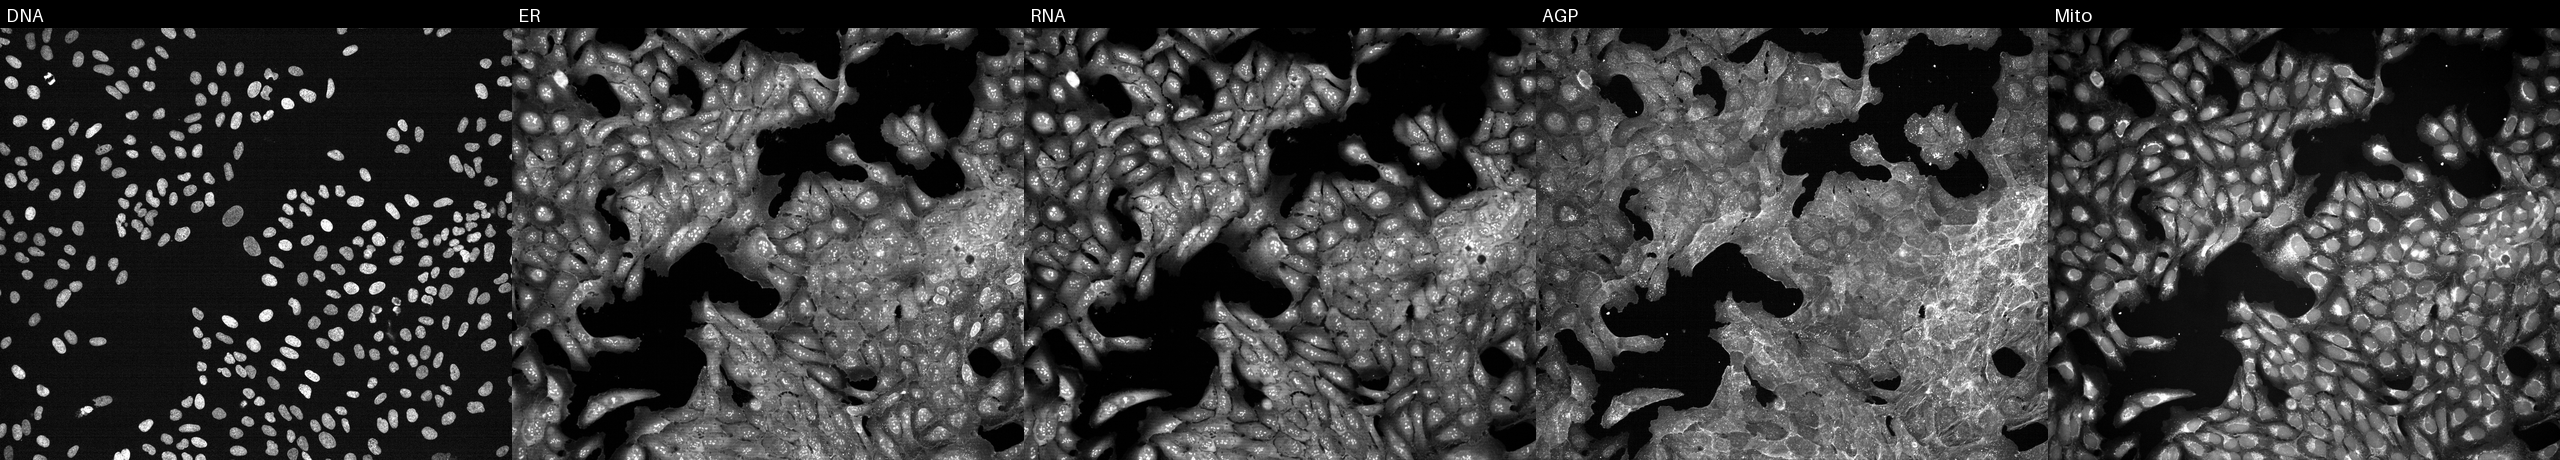
High-content fluorescence microscopy (Cell Painting). Cell line: U2OS. Perturbation: exposed to a small-molecule compound (InChIKey FMYGNANMYYHBSU-UHFFFAOYSA-N). From left to right: DNA, ER, RNA, AGP, and Mito.